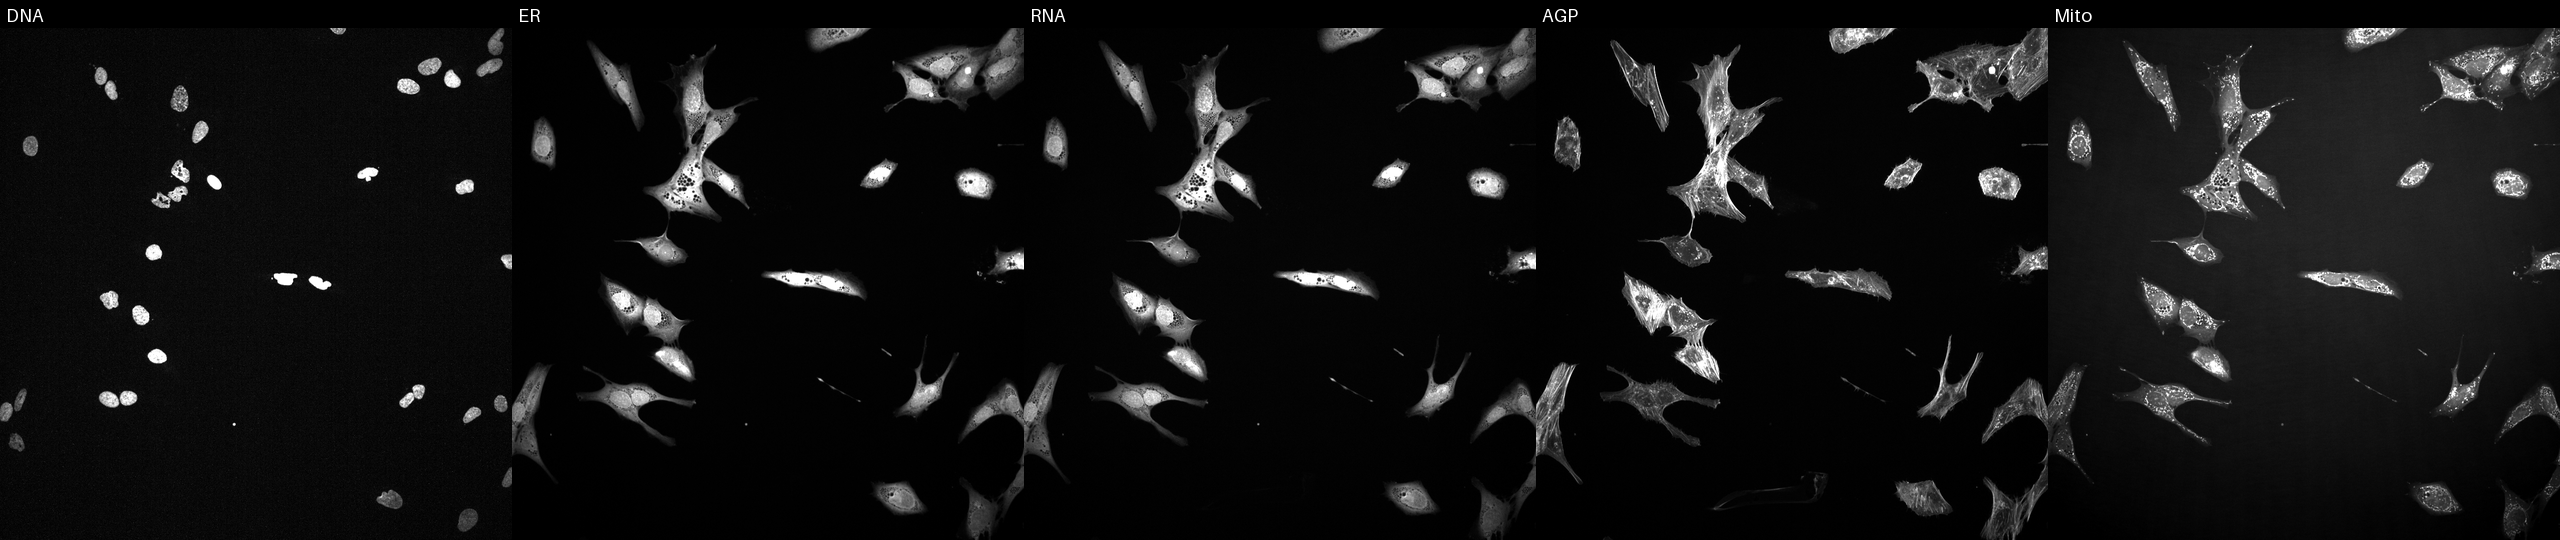
This image strip shows the five Cell Painting channels for a single field of U2OS cells treated with a small-molecule compound (InChIKey XLSYZSRXVVCHLS-UHFFFAOYSA-N) (JUMP id JCP2022_104437). The five panels, left to right, show DNA, ER, RNA, AGP, and Mito. Source 2, plate 1053597936, well H11.